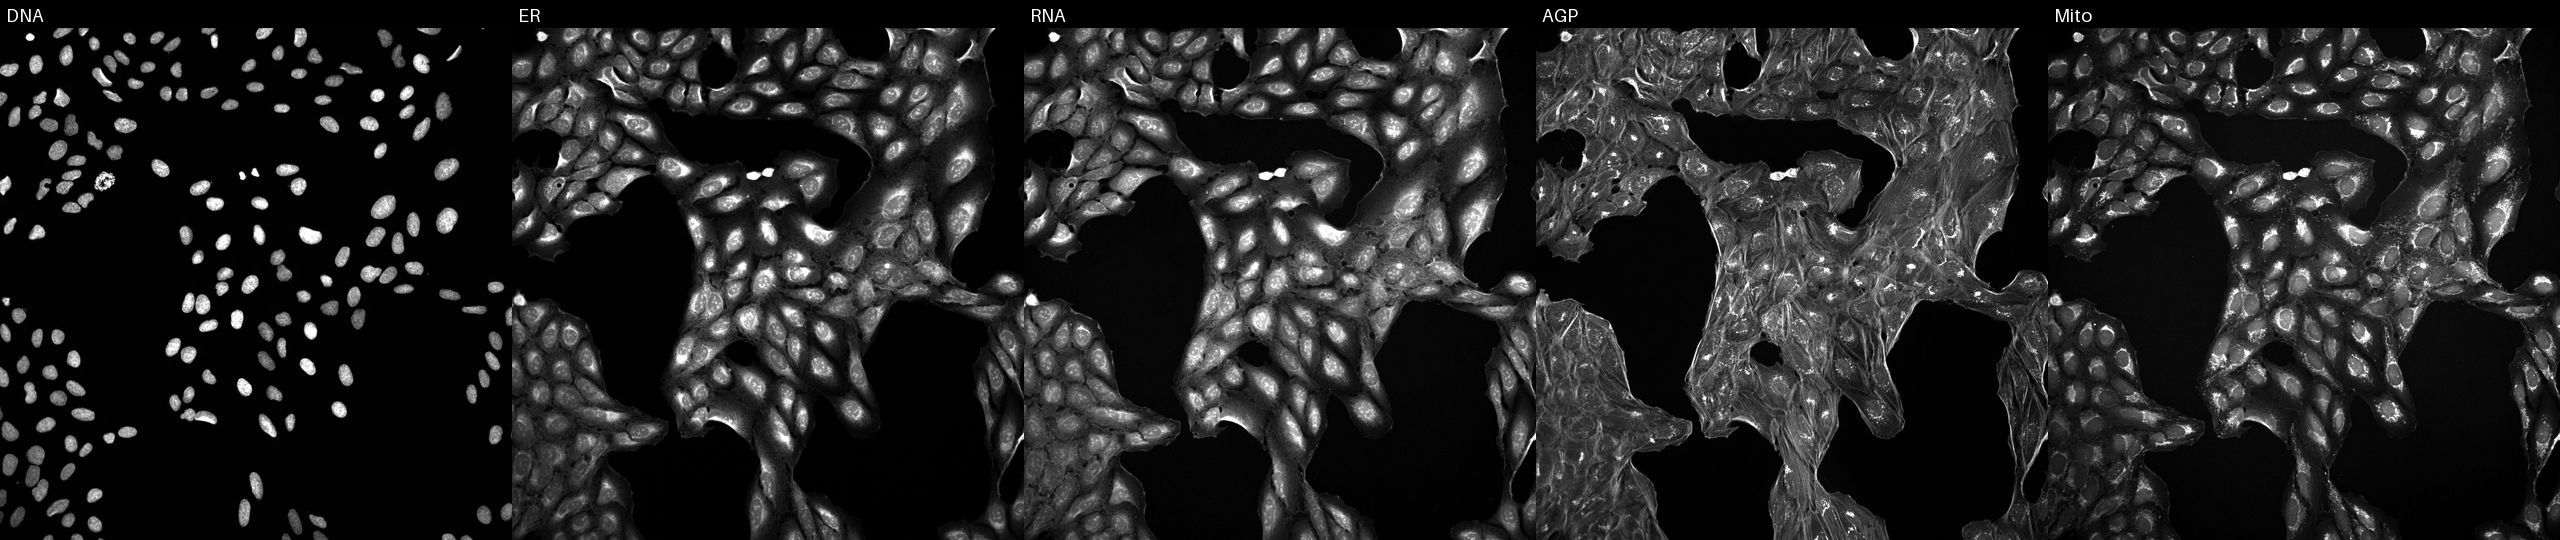
JUMP Cell Painting — TARGET2 plate. U2OS cells treated with DMSO vehicle only (negative control) (JUMP id JCP2022_033924). The five panels, left to right, show Hoechst 33342, concanavalin A, SYTO 14, phalloidin and WGA, MitoTracker.